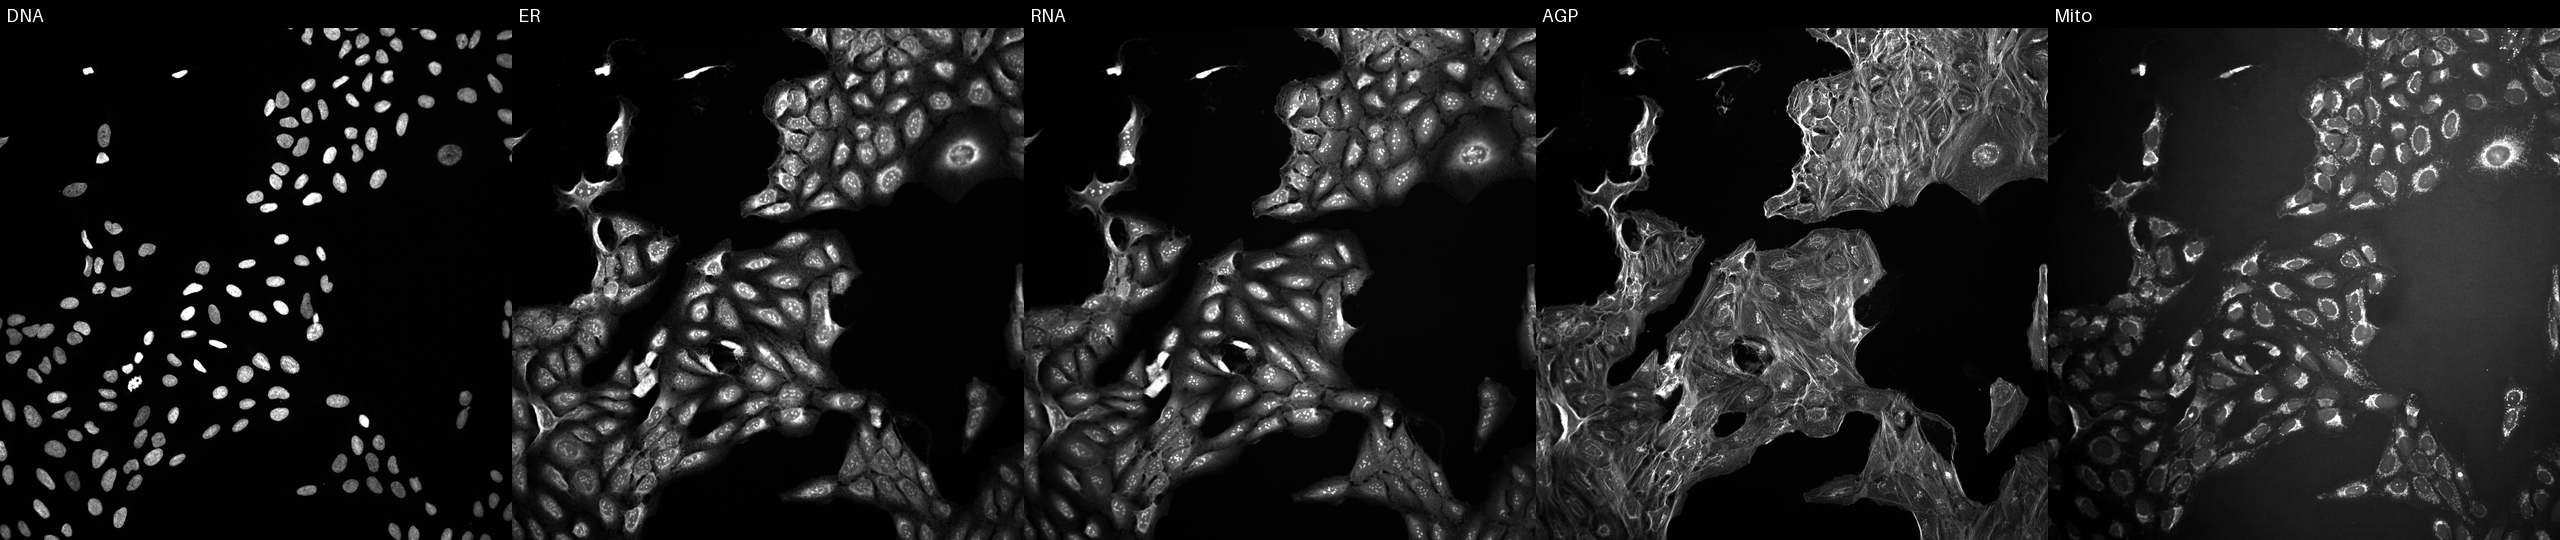
JUMP Cell Painting — TARGET2 plate. U2OS cells perturbed with a small-molecule compound (InChIKey ULYONBAOIMCNEH-UHFFFAOYSA-N). Channels (left→right): Hoechst 33342, concanavalin A, SYTO 14, phalloidin and WGA, MitoTracker. Source 10, plate Dest210727-153003, well H23.